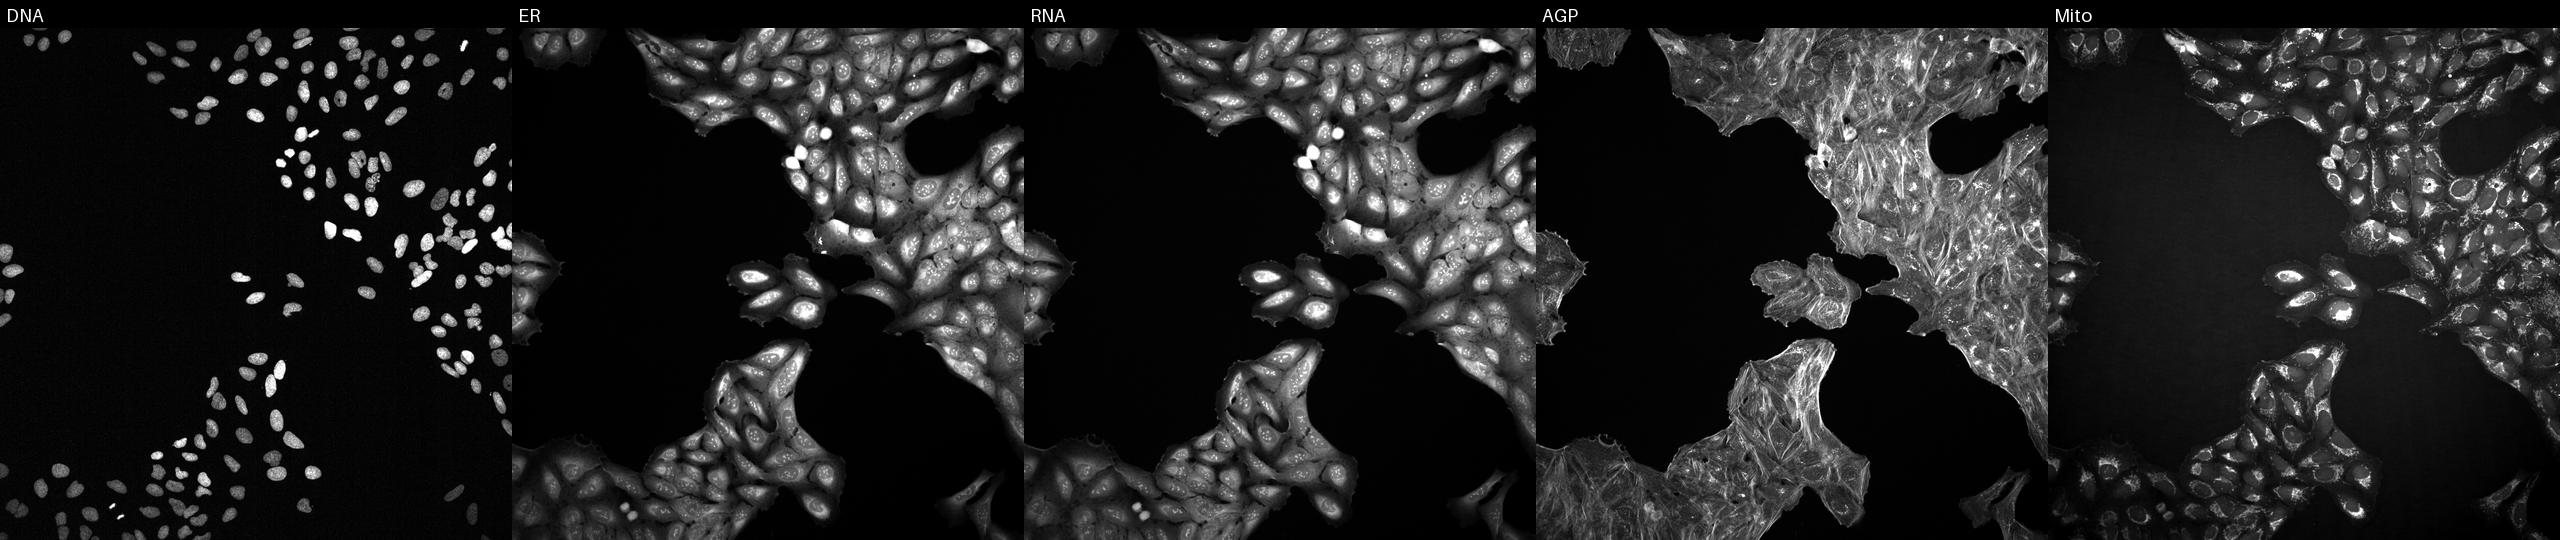
High-content fluorescence microscopy (Cell Painting). Cell line: U2OS. Perturbation: exposed to DMSO alone as a negative control. From left to right: DNA (nuclei); ER (endoplasmic reticulum); RNA (nucleoli and cytoplasmic RNA); AGP (actin cytoskeleton, Golgi, and plasma membrane); Mito (mitochondria).